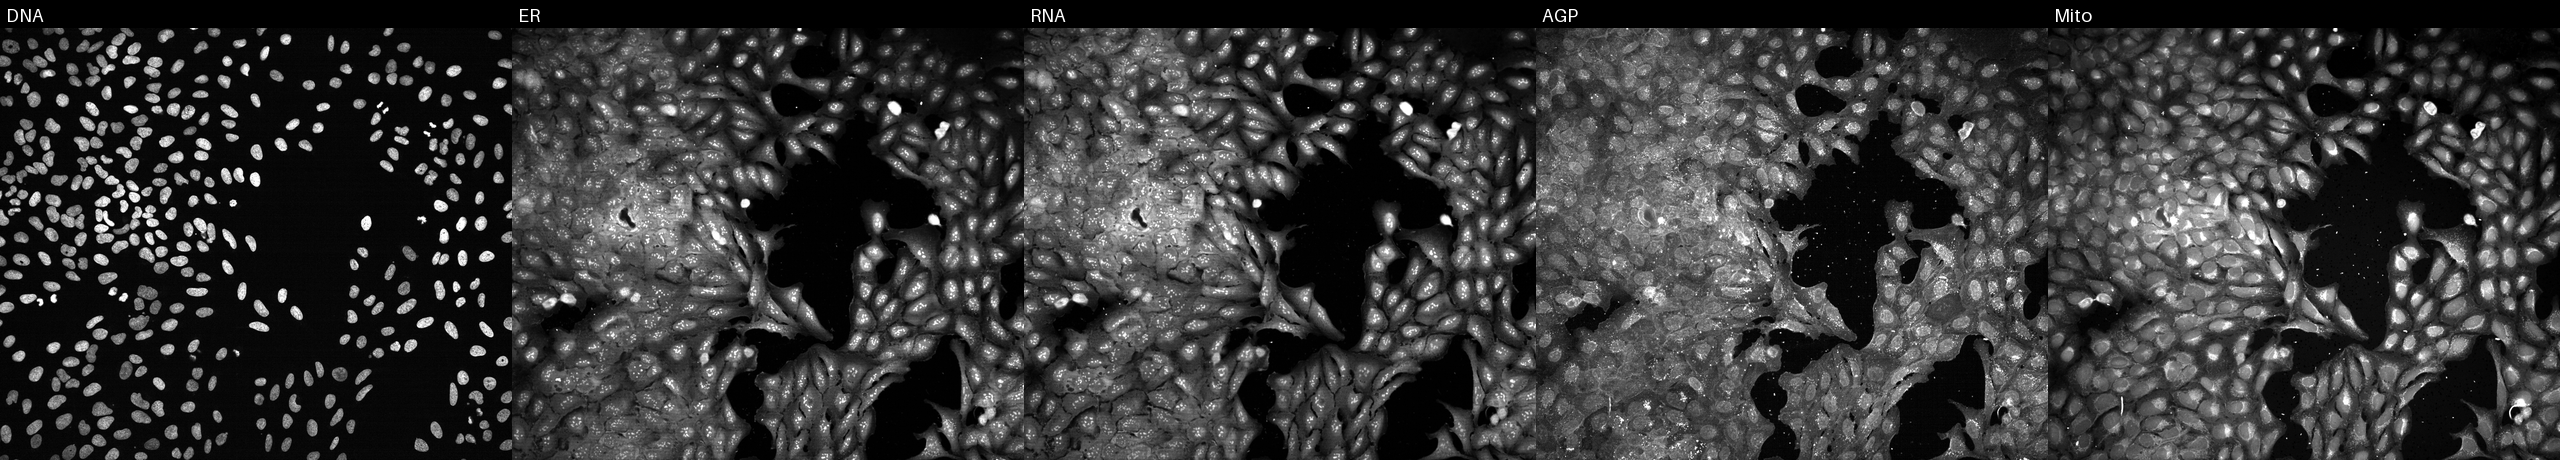
U2OS cells, Cell Painting assay, with a non-targeting CRISPR guide (negative control) (JUMP id JCP2022_800002). Panels show, left to right, DNA, ER, RNA, AGP, and Mito. Each panel is percentile-stretched 16-bit fluorescence. Source 13, plate CP-CC9-R1-01, well G02.